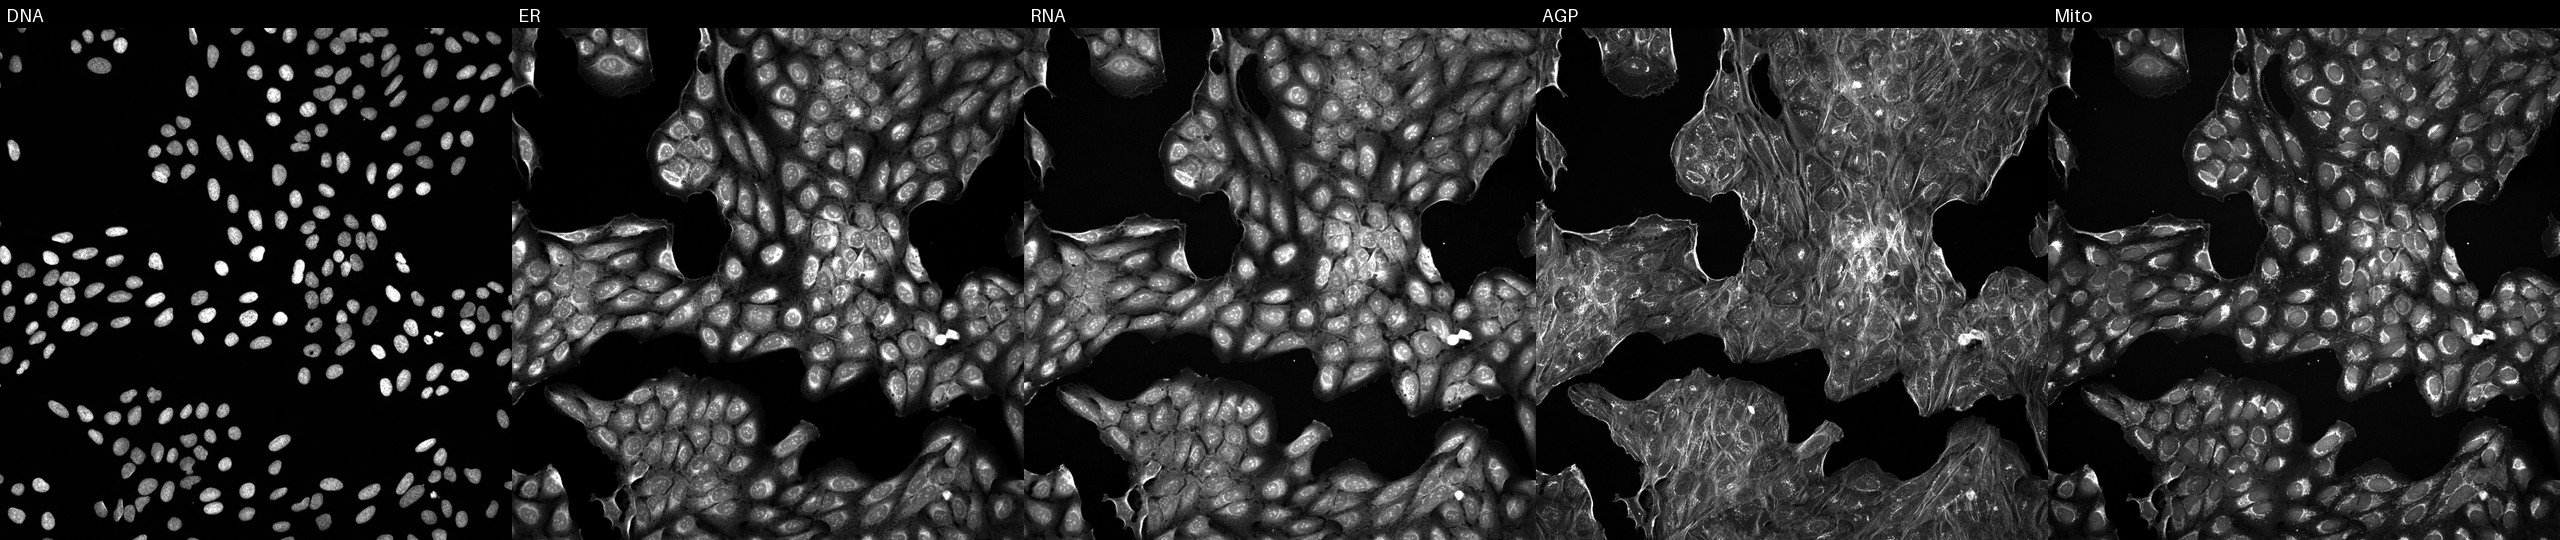
Panels show, left to right, Hoechst 33342, concanavalin A, SYTO 14, phalloidin and WGA, MitoTracker. U2OS osteosarcoma cells perturbed with a small-molecule compound (InChIKey JHSXDAWGLCZYSM-UHFFFAOYSA-N) [SMILES: Cc1cc(Cl)ccc1OCCCC(O)=NO] (JUMP id JCP2022_039863). Cell Painting assay, JUMP-CP dataset.